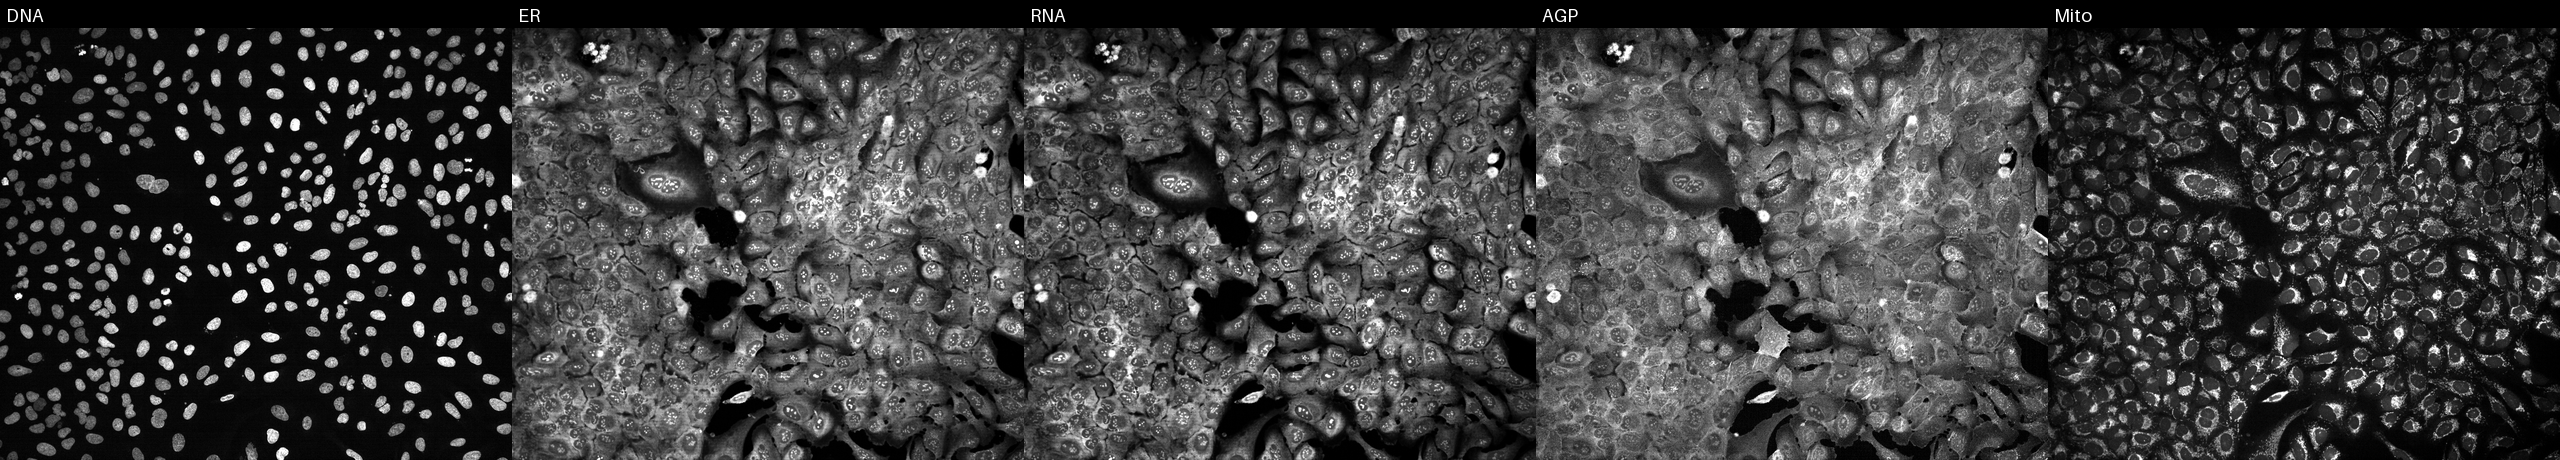
JUMP Cell Painting — CRISPR plate. U2OS cells with MRPL9 knocked out by CRISPR. Panels show, left to right, DNA, ER, RNA, AGP, and Mito.